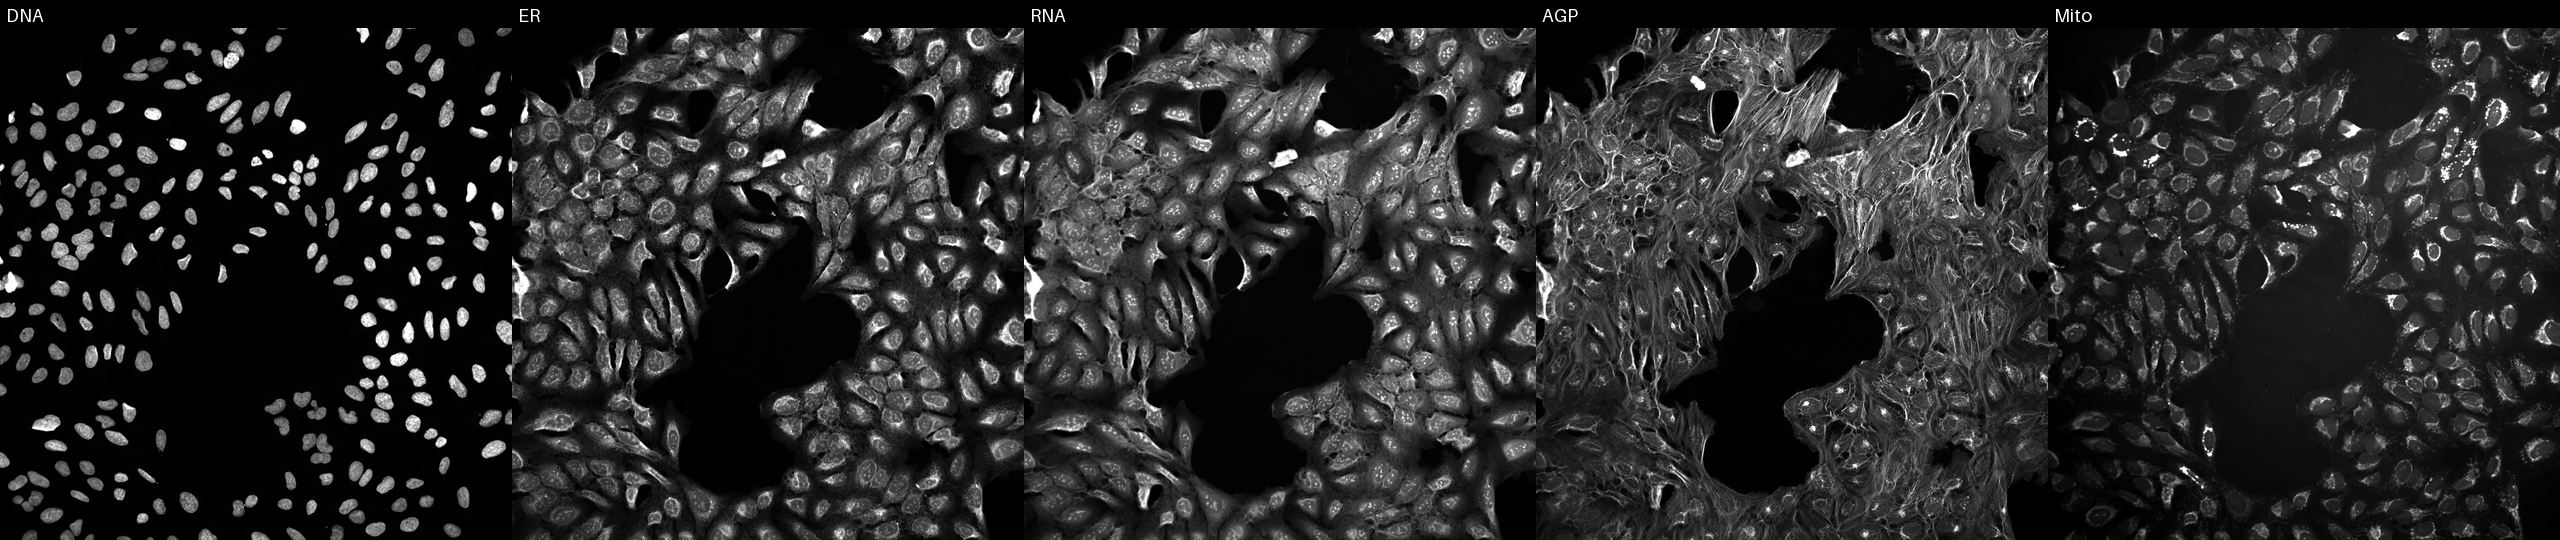
Five-channel Cell Painting image of U2OS cells in an empty control well (no perturbation). From left to right: DNA, ER, RNA, AGP, and Mito. Source 10, plate Dest210531-152324, well L04.